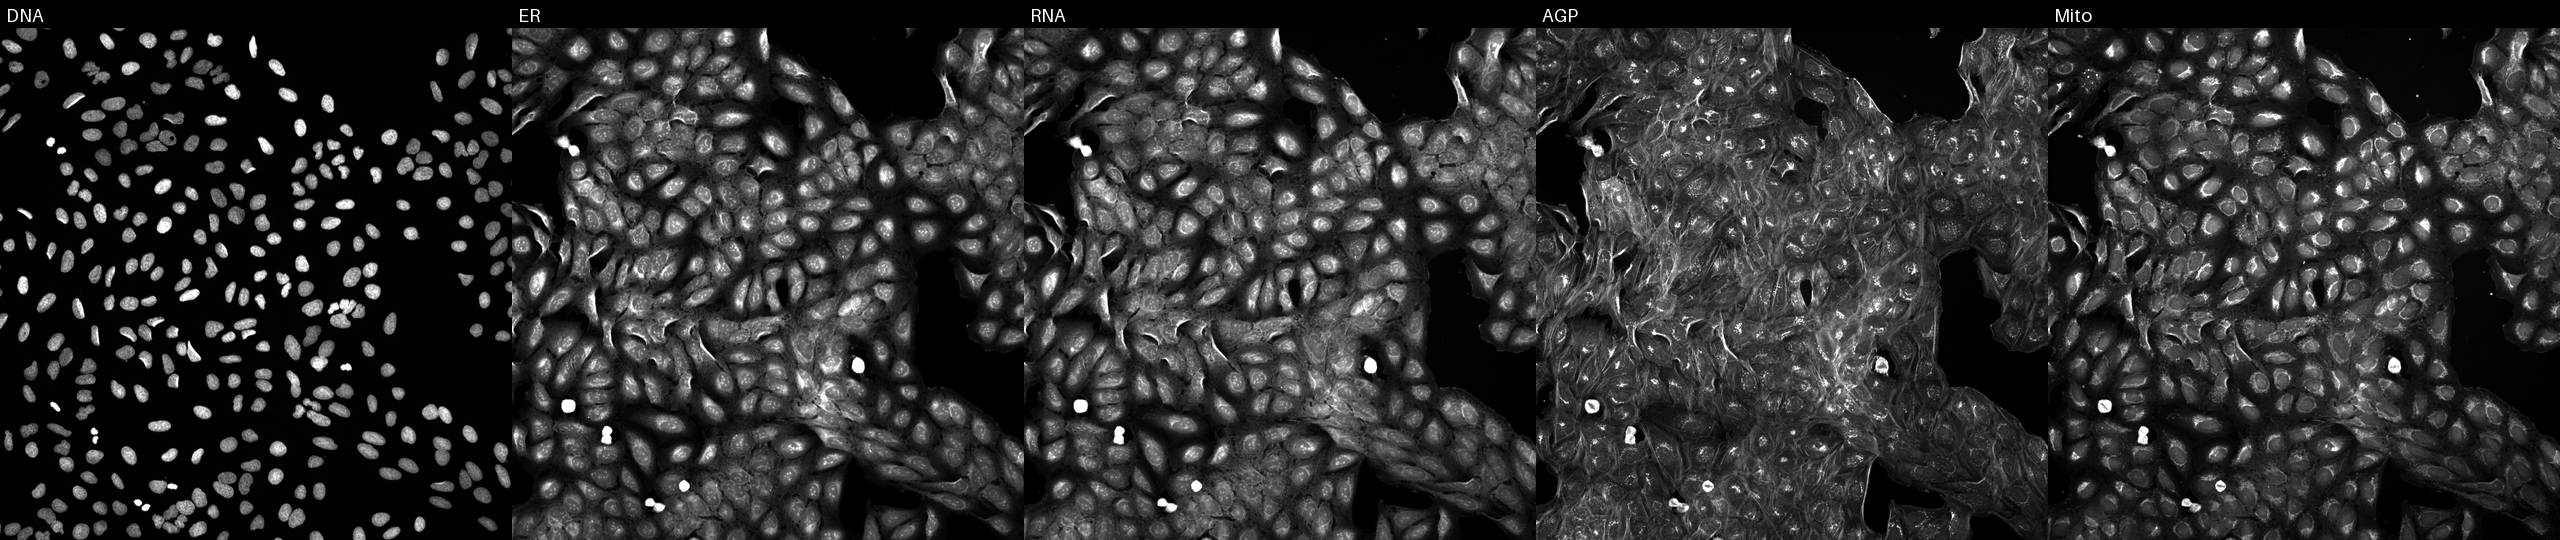
U2OS cells, Cell Painting assay, treated with a small-molecule compound (JUMP id JCP2022_093919). The five panels, left to right, show DNA (nuclei); ER (endoplasmic reticulum); RNA (nucleoli and cytoplasmic RNA); AGP (actin cytoskeleton, Golgi, and plasma membrane); Mito (mitochondria). Each panel is percentile-stretched 16-bit fluorescence.